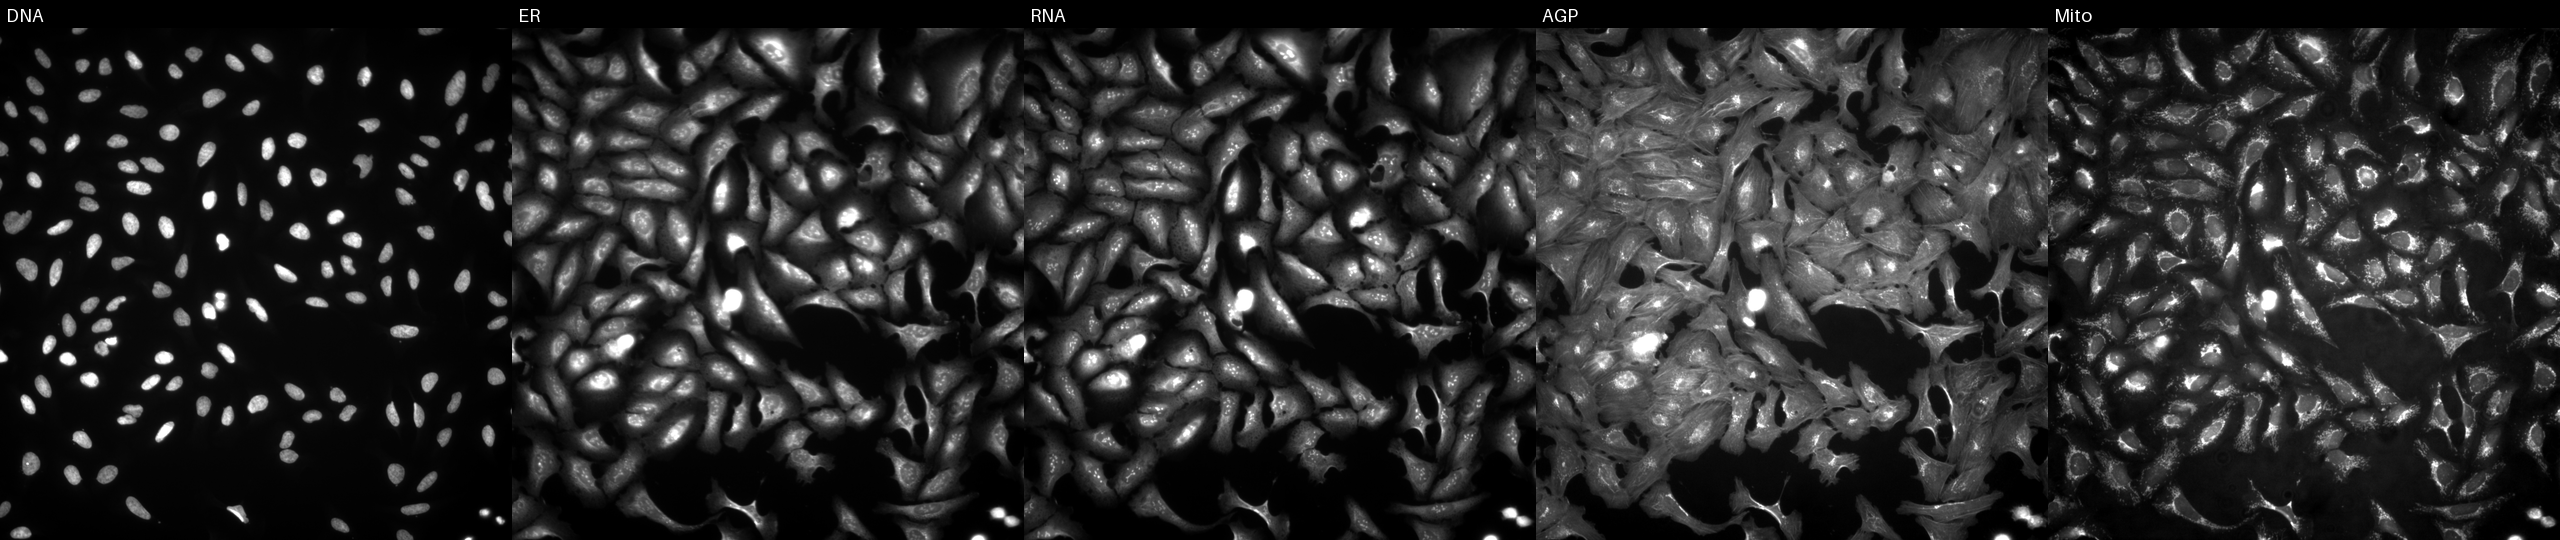
Five-channel Cell Painting image of U2OS cells with CXCL3 overexpressed (ORF). The five panels, left to right, show Hoechst 33342, concanavalin A, SYTO 14, phalloidin and WGA, MitoTracker.